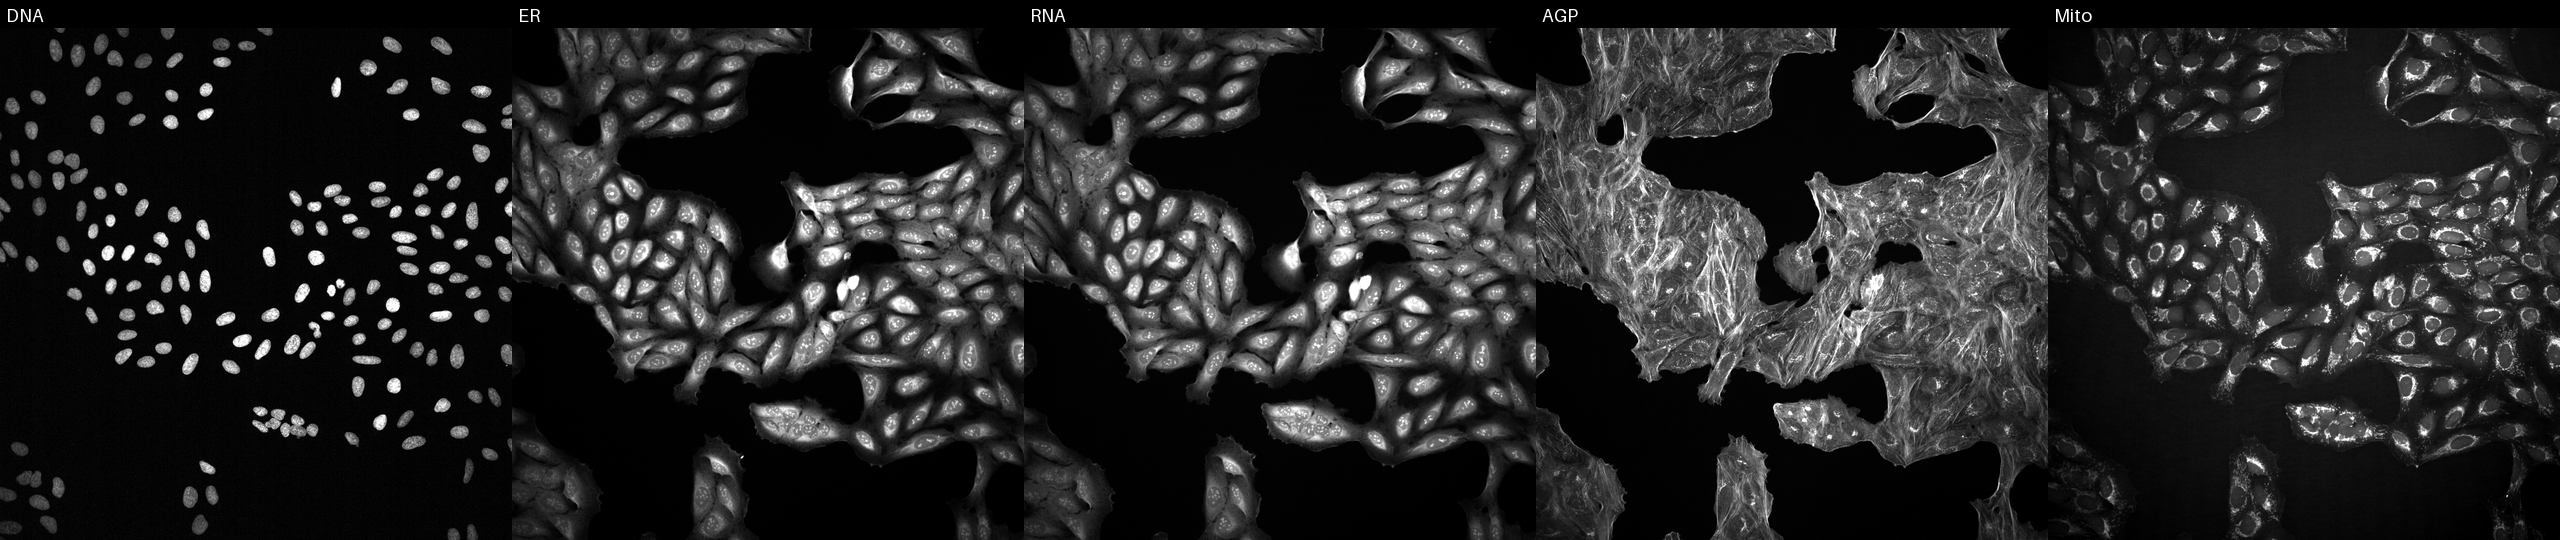
U2OS cells, Cell Painting assay, perturbed with a small-molecule compound (InChIKey LCFXZFBCCYOURM-UHFFFAOYSA-N). The five panels, left to right, show Hoechst 33342, concanavalin A, SYTO 14, phalloidin and WGA, MitoTracker. Each panel is percentile-stretched 16-bit fluorescence.